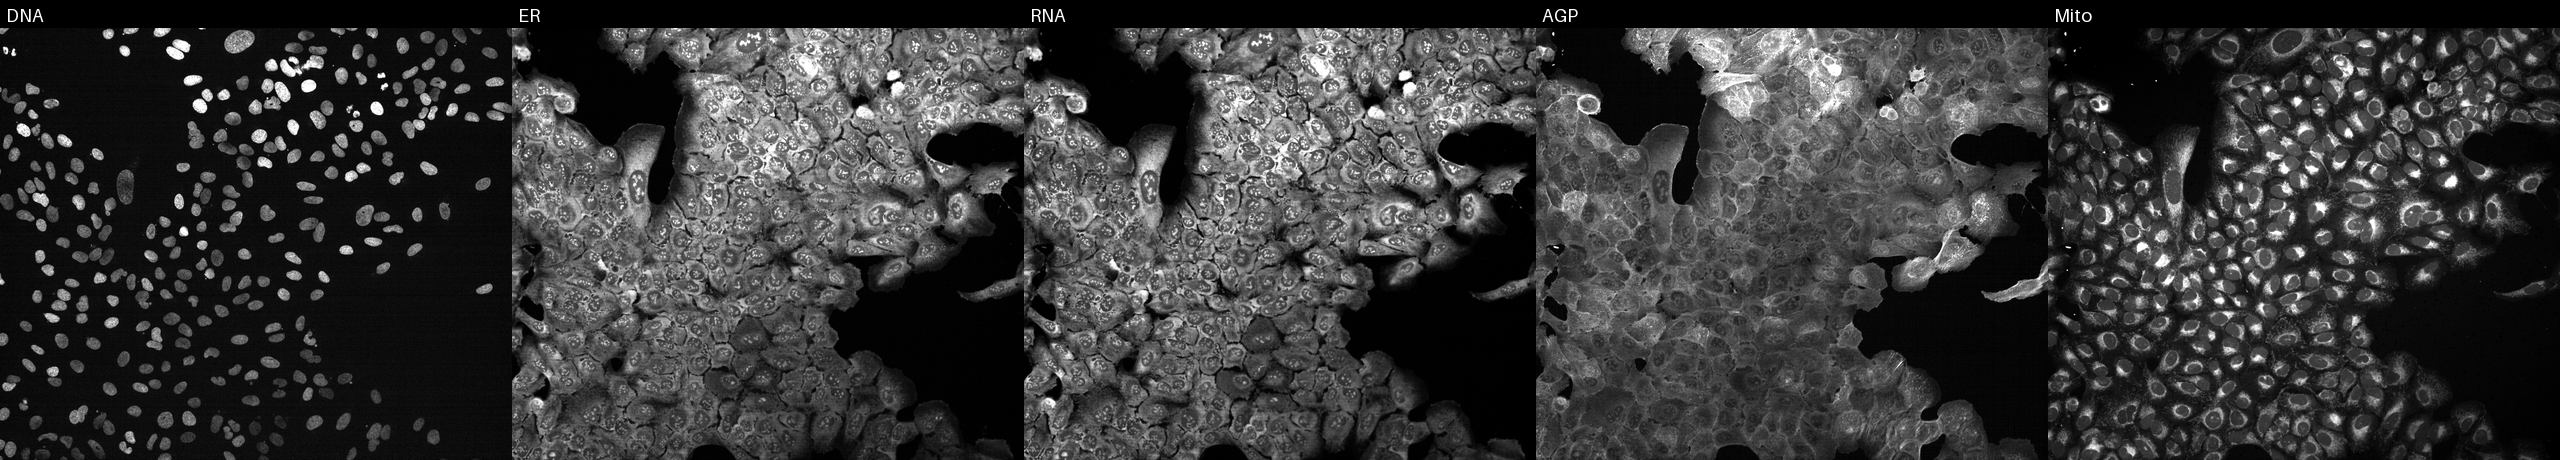
Five-channel Cell Painting image of U2OS cells with NAAA knocked out by CRISPR. The five panels, left to right, show Hoechst 33342, concanavalin A, SYTO 14, phalloidin and WGA, MitoTracker.